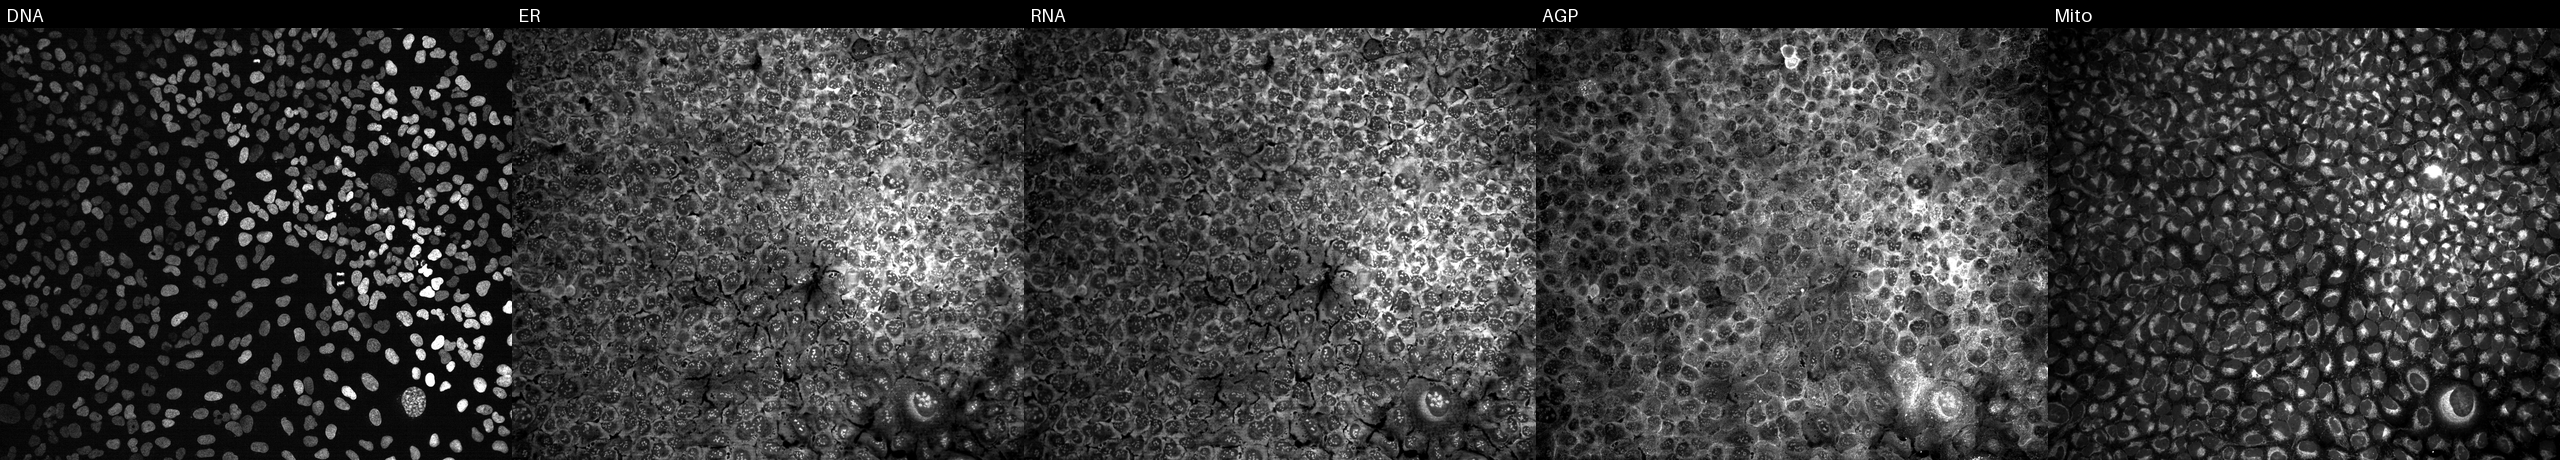
Five-channel Cell Painting image of U2OS cells CRISPR-edited to disrupt HBD. The five panels, left to right, show Hoechst 33342, concanavalin A, SYTO 14, phalloidin and WGA, MitoTracker. Source 13, plate CP-CC9-R4-03, well B05.